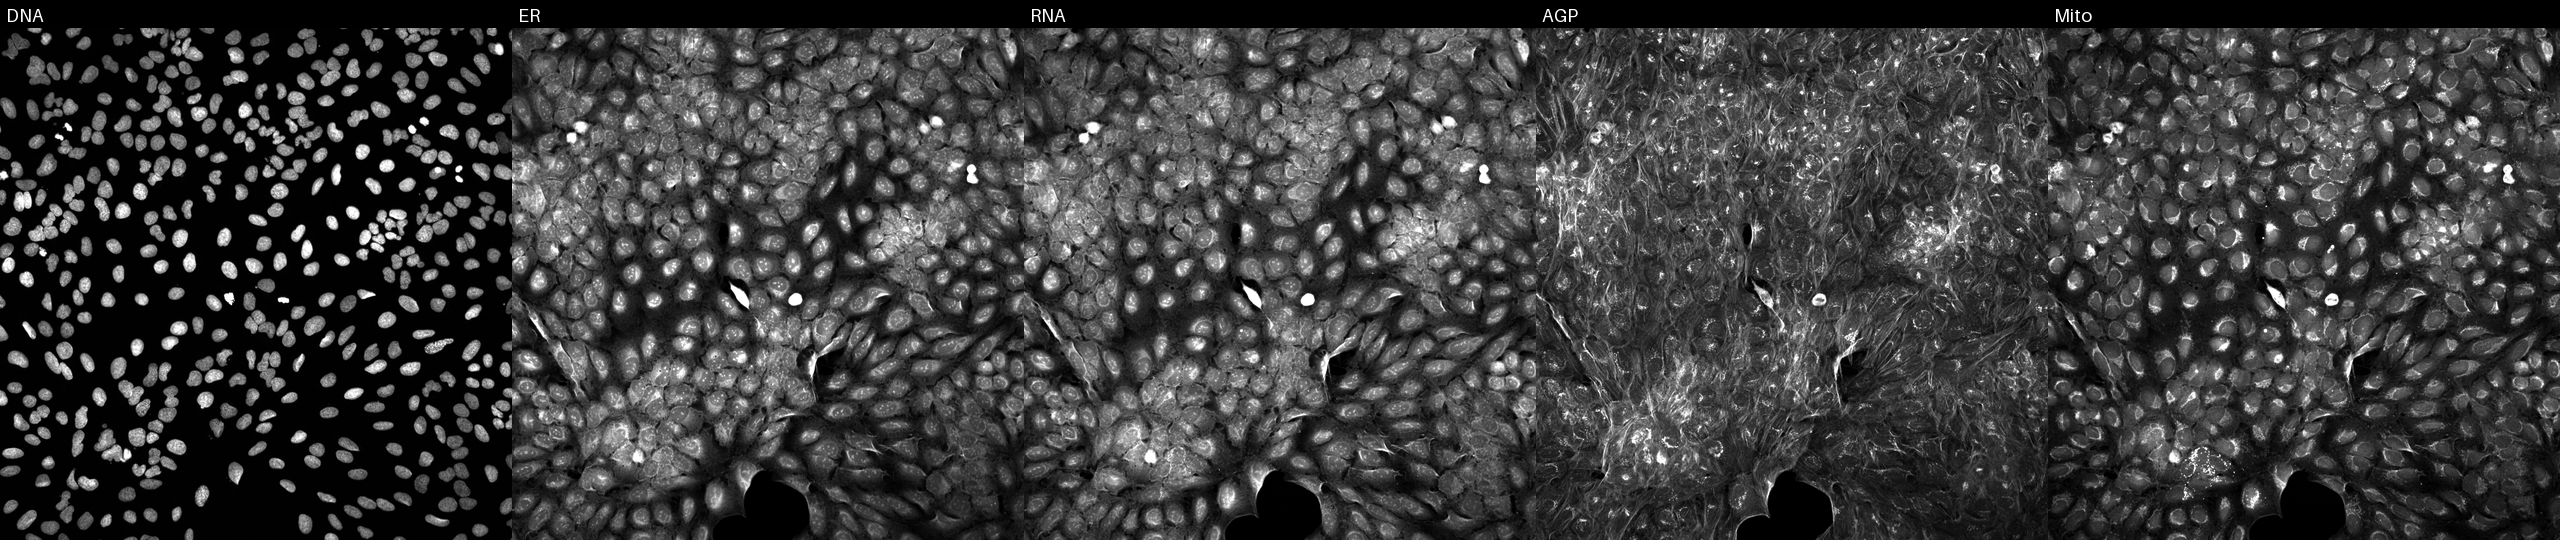
Panels show, left to right, Hoechst 33342, concanavalin A, SYTO 14, phalloidin and WGA, MitoTracker. U2OS osteosarcoma cells treated with a small-molecule compound (InChIKey IKTJJTTUHYWJAJ-UHFFFAOYSA-N). Cell Painting assay, JUMP-CP dataset.